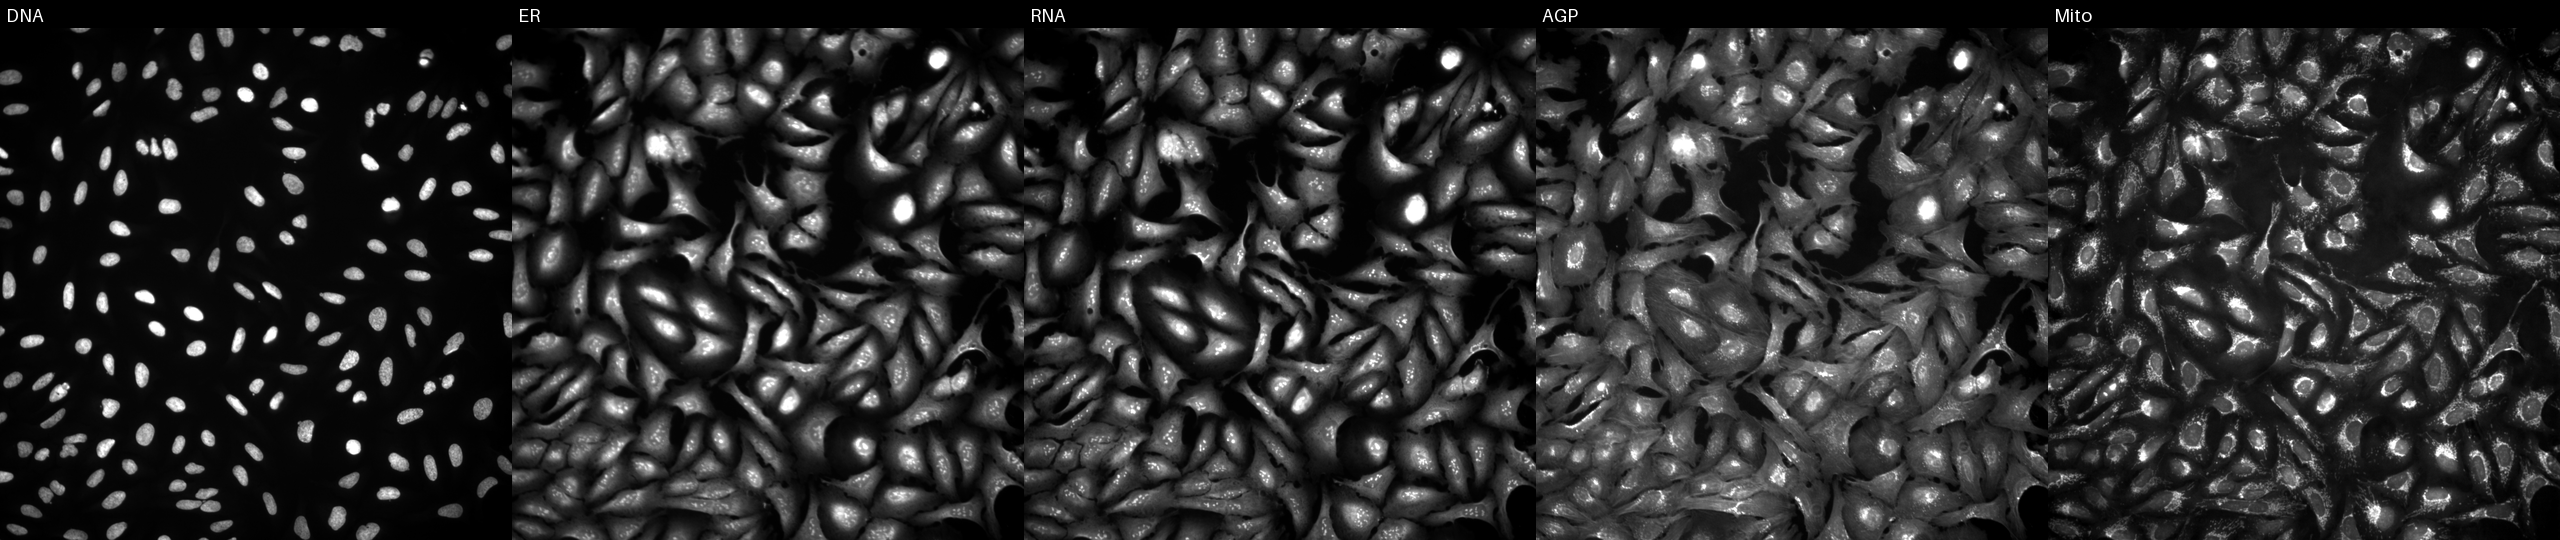
Panels show, left to right, Hoechst 33342, concanavalin A, SYTO 14, phalloidin and WGA, MitoTracker. U2OS osteosarcoma cells with AOC3 overexpressed (ORF). Cell Painting assay, JUMP-CP dataset.